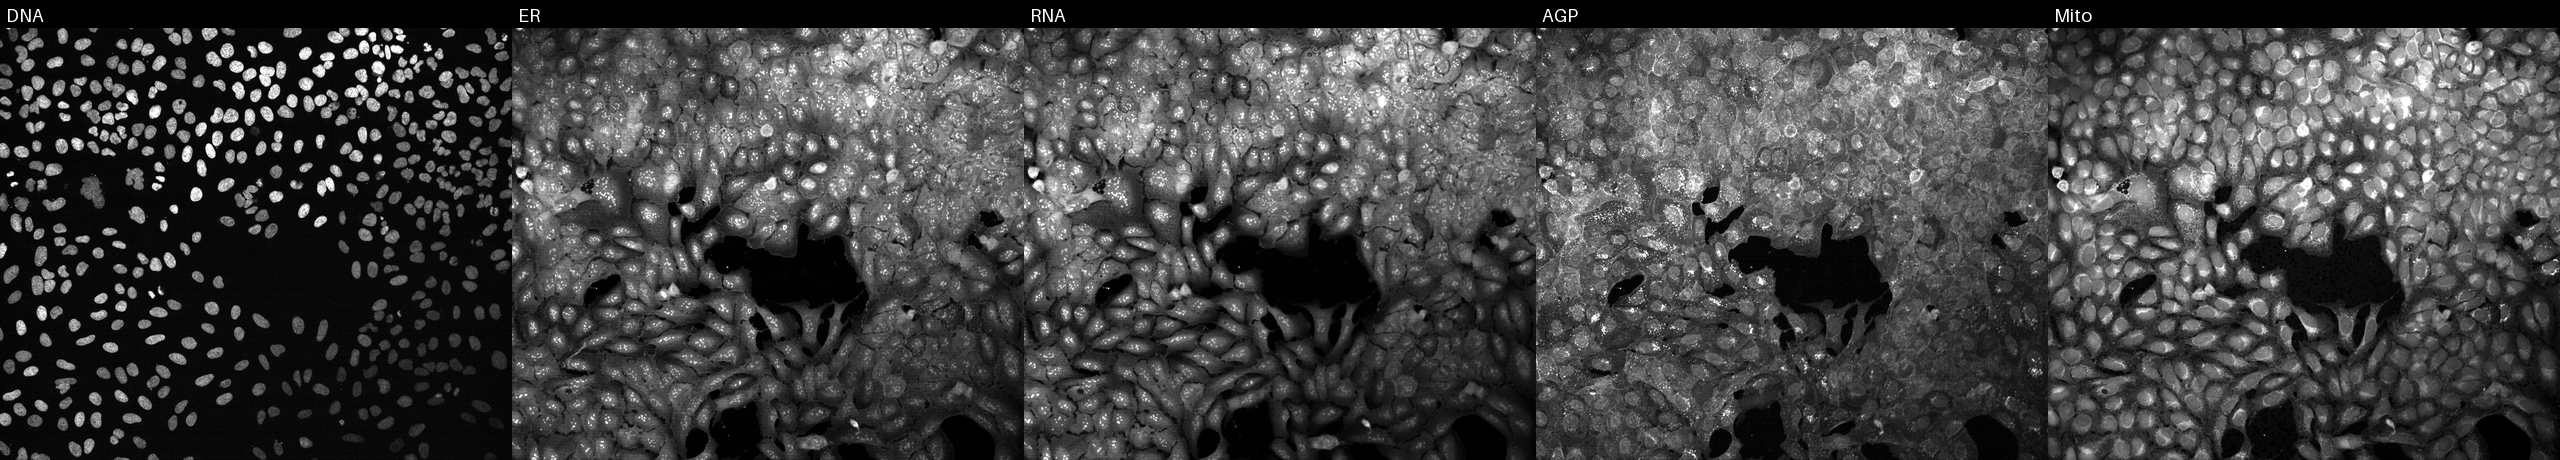
From left to right: DNA, ER, RNA, AGP, and Mito. U2OS osteosarcoma cells CRISPR-edited to disrupt CLEC2D (JUMP id JCP2022_801383). Cell Painting assay, JUMP-CP dataset. Source 13, plate CP-CC9-R1-02, well O21.